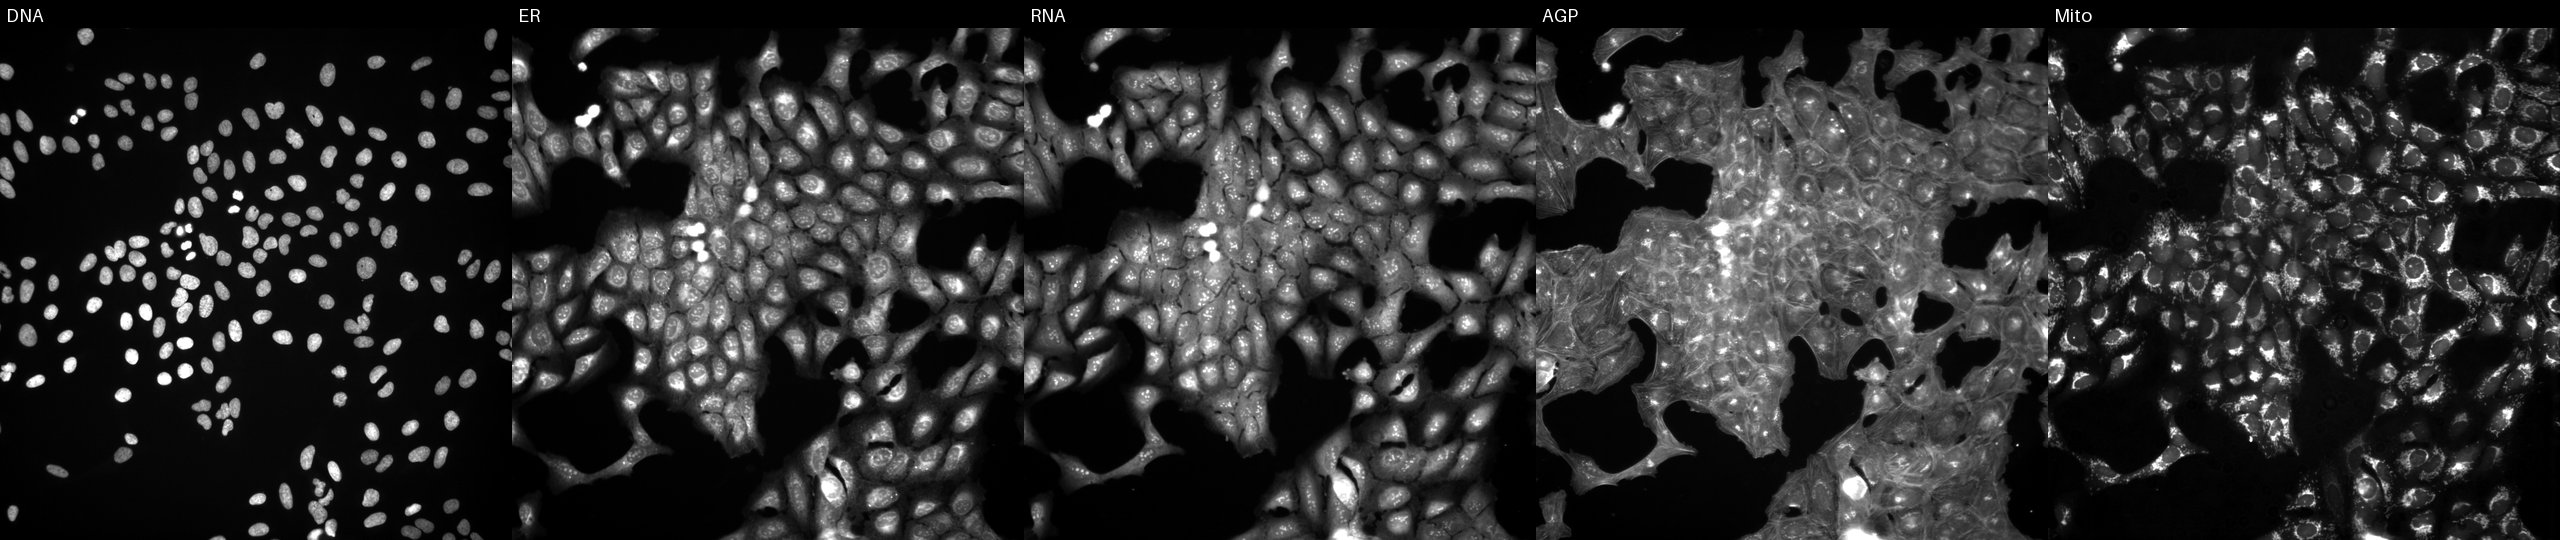
U2OS cells, Cell Painting assay, exposed to DMSO alone as a negative control (JUMP id JCP2022_033924). From left to right: Hoechst 33342, concanavalin A, SYTO 14, phalloidin and WGA, MitoTracker. Each panel is percentile-stretched 16-bit fluorescence. Source 3, plate JCPQC051, well L23.